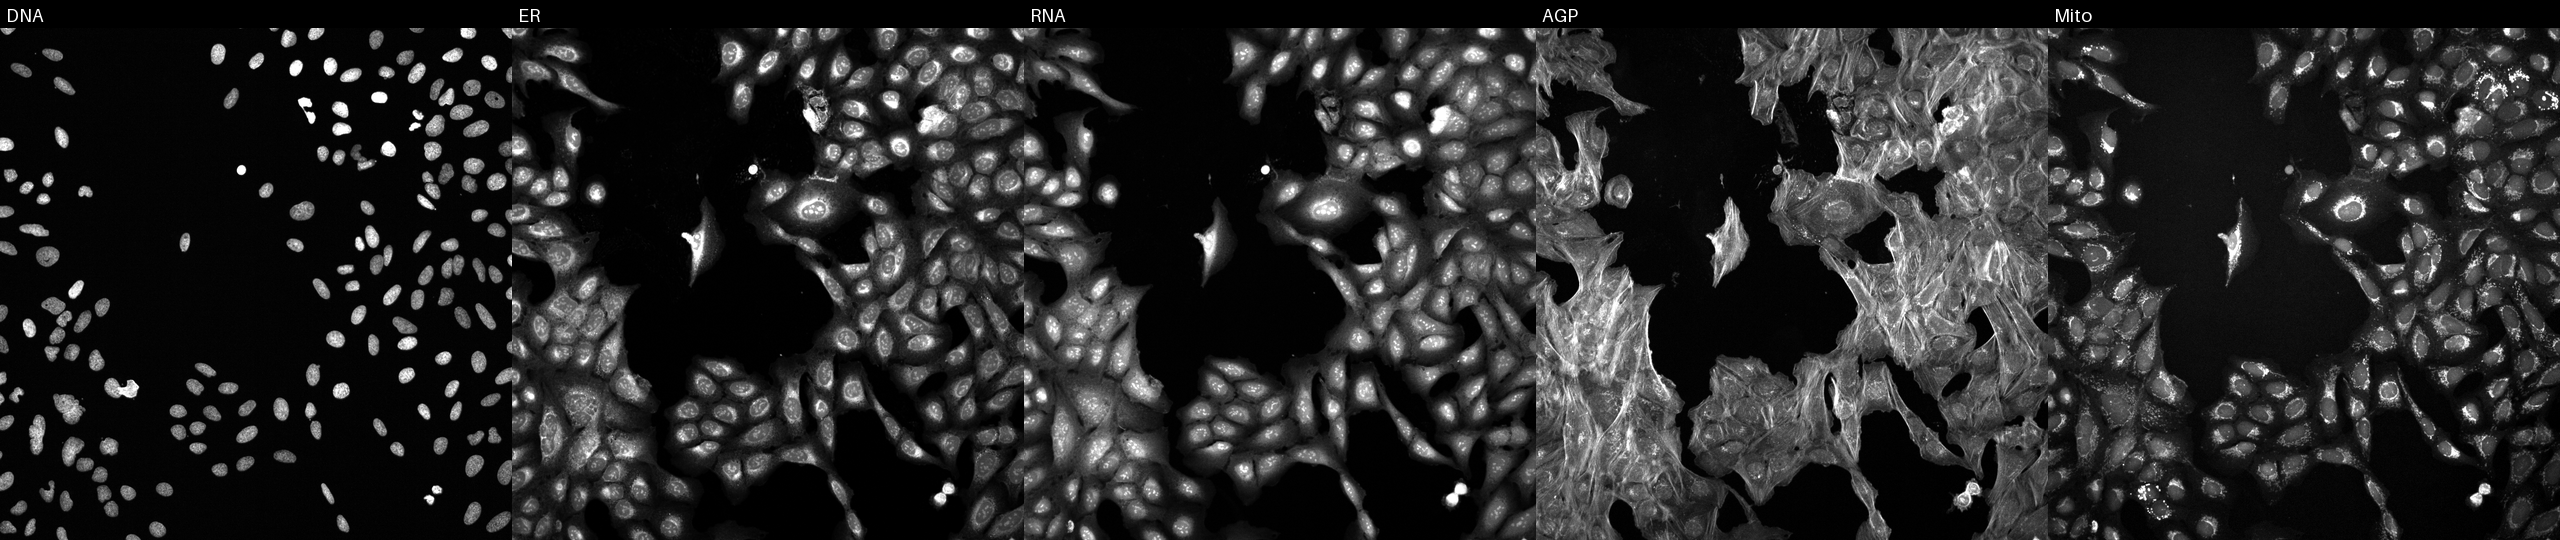
U2OS cells, Cell Painting assay, perturbed with a small-molecule compound (InChIKey XQYASZNUFDVMFH-UHFFFAOYSA-N). From left to right: DNA, ER, RNA, AGP, and Mito. Each panel is percentile-stretched 16-bit fluorescence.